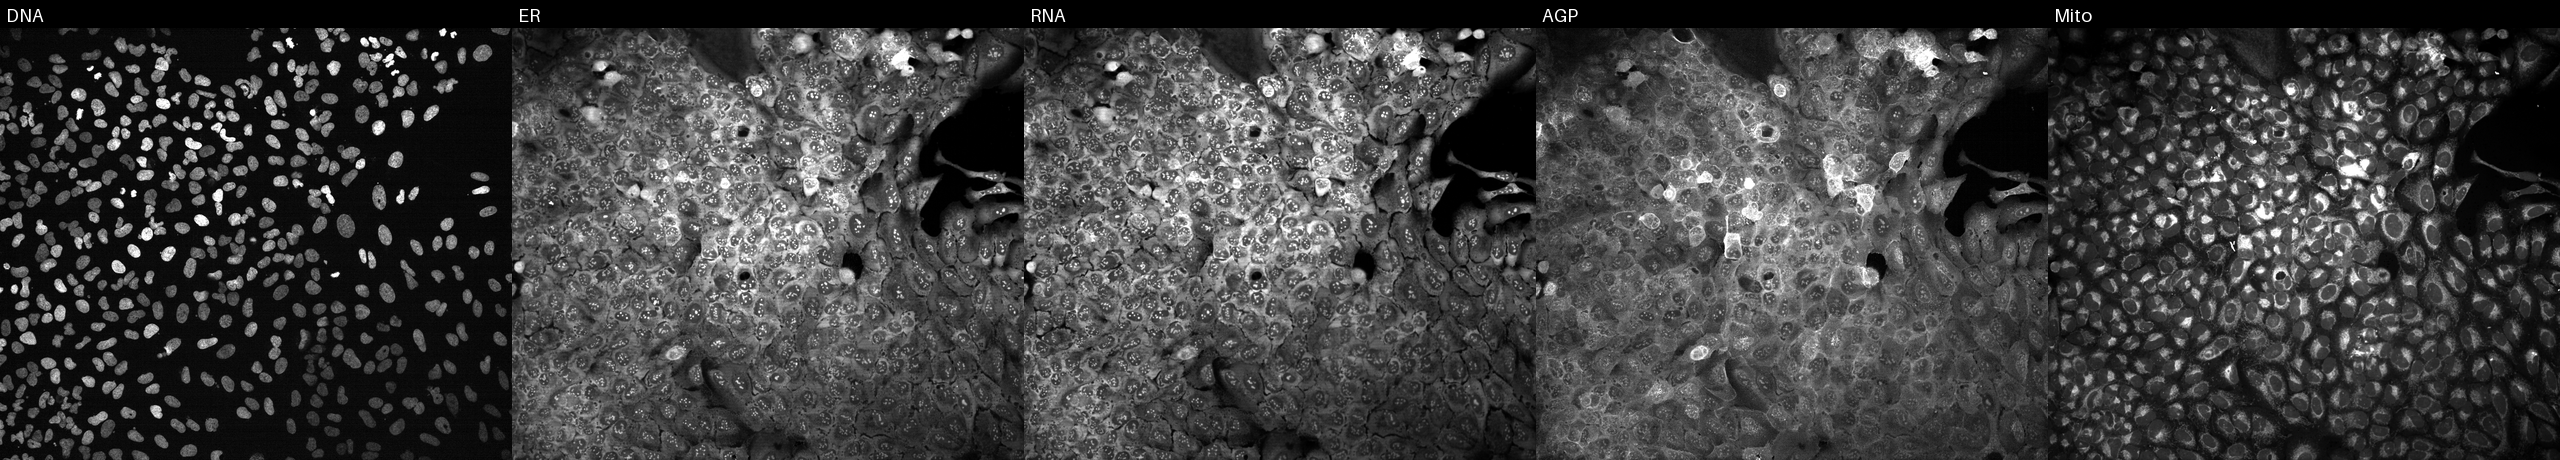
High-content fluorescence microscopy (Cell Painting). Cell line: U2OS. Perturbation: with HAAO knocked out by CRISPR (JUMP id JCP2022_803002). Channels (left→right): Hoechst 33342, concanavalin A, SYTO 14, phalloidin and WGA, MitoTracker.